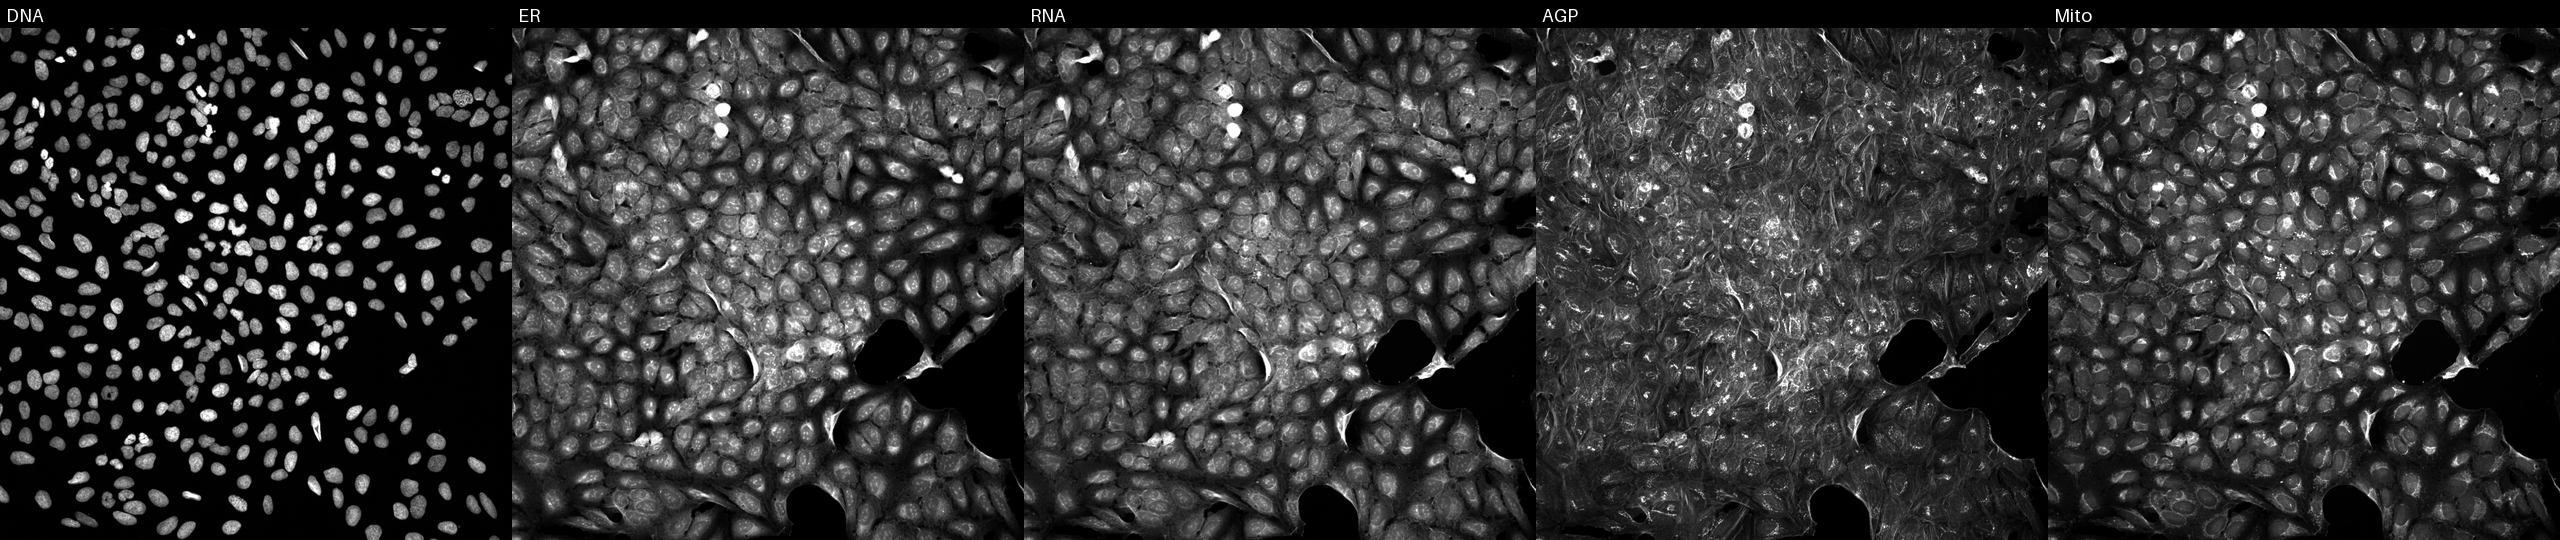
From left to right: Hoechst 33342, concanavalin A, SYTO 14, phalloidin and WGA, MitoTracker. U2OS osteosarcoma cells exposed to a small-molecule compound (InChIKey VCRKWYNAQIIDKR-UHFFFAOYSA-N) [SMILES: Cc1noc(C)c1S(=O)(=O)N1CC2CCN(c3ccccc3)C2C1] (JUMP id JCP2022_093097). Cell Painting assay, JUMP-CP dataset.